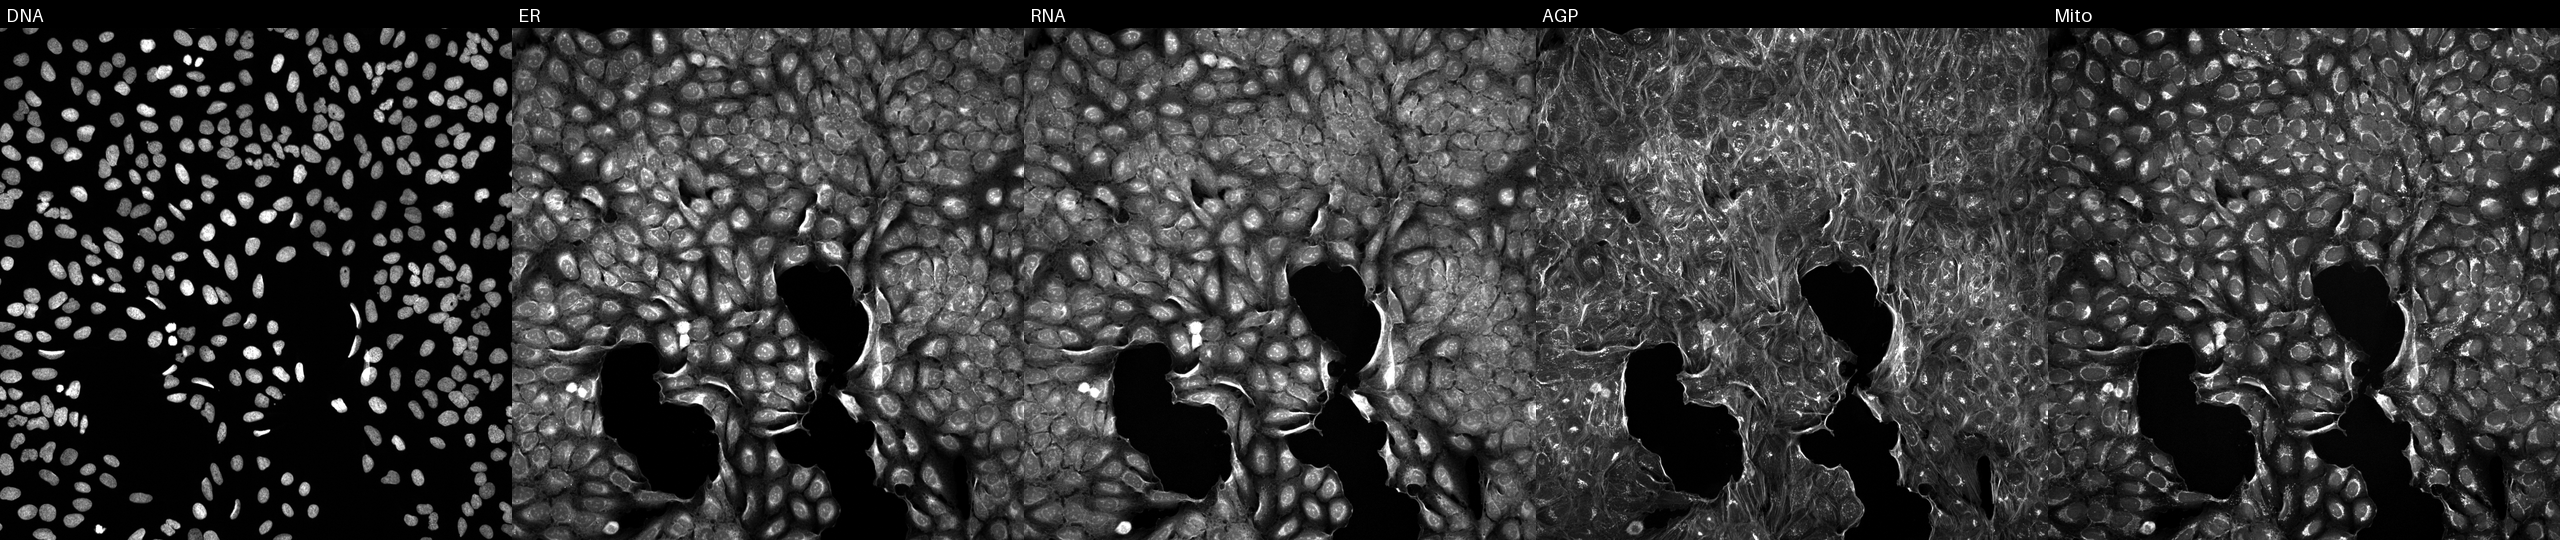
The five panels, left to right, show DNA, ER, RNA, AGP, and Mito. U2OS osteosarcoma cells treated with a small-molecule compound (InChIKey SVMHYHIZWOJKDL-UHFFFAOYSA-N). Cell Painting assay, JUMP-CP dataset.